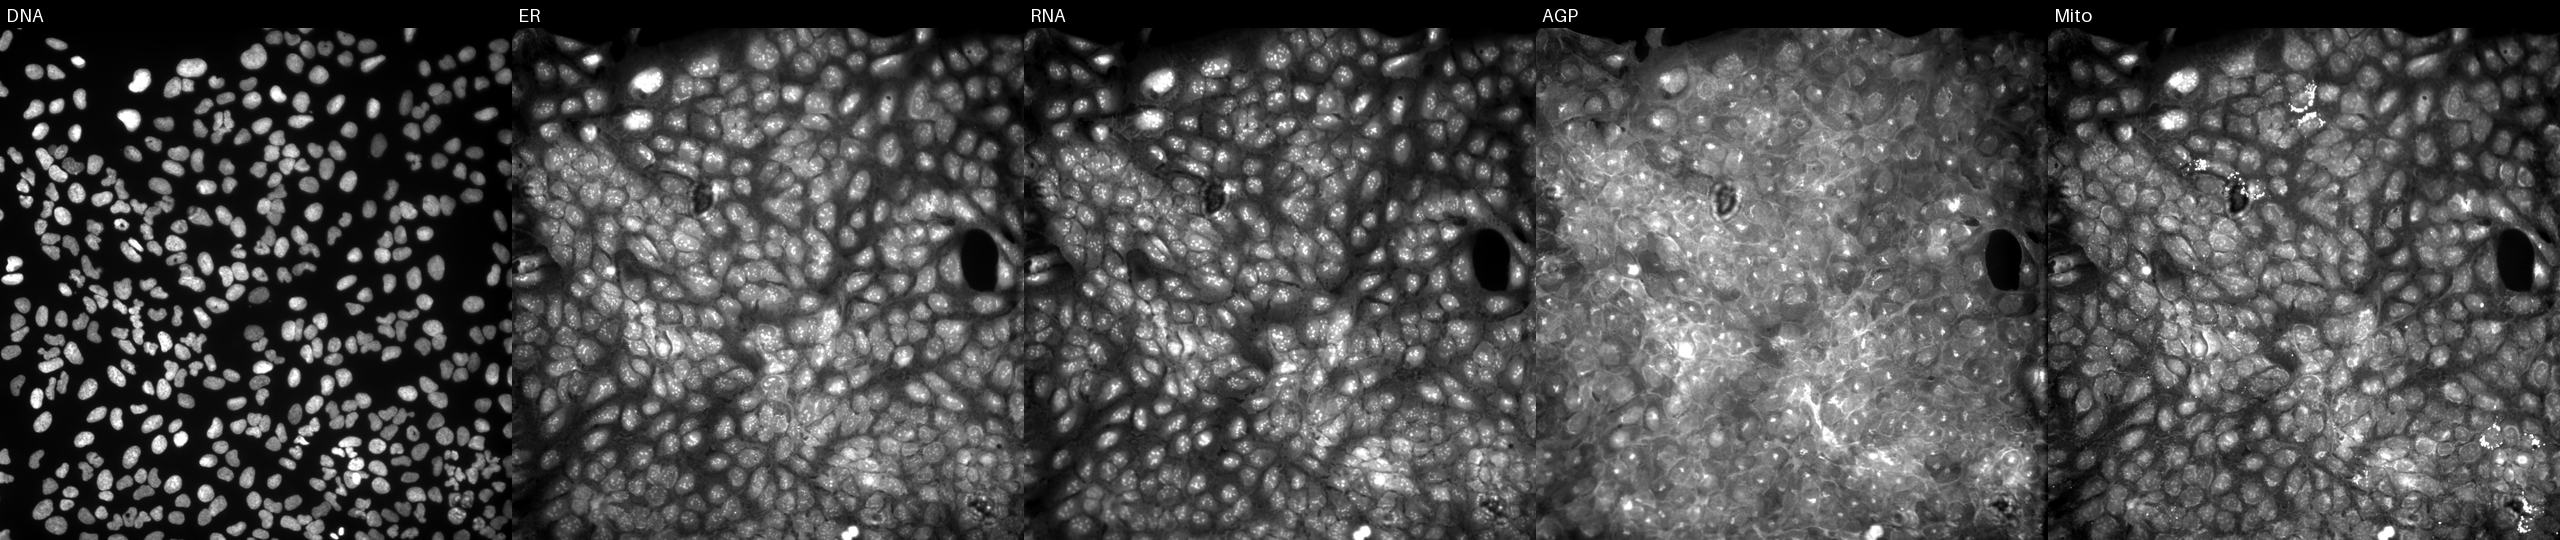
U2OS cells, Cell Painting assay, exposed to a small-molecule compound (InChIKey AQPFXWDONFUCFG-UHFFFAOYSA-N) [SMILES: O=C(NCCN1CCOCC1)c1cc([N+](=O)[O-])ccc1Cl] (JUMP id JCP2022_003177). Channels (left→right): DNA, ER, RNA, AGP, and Mito. Each panel is percentile-stretched 16-bit fluorescence. Source 9, plate GR00003382, well AF12.